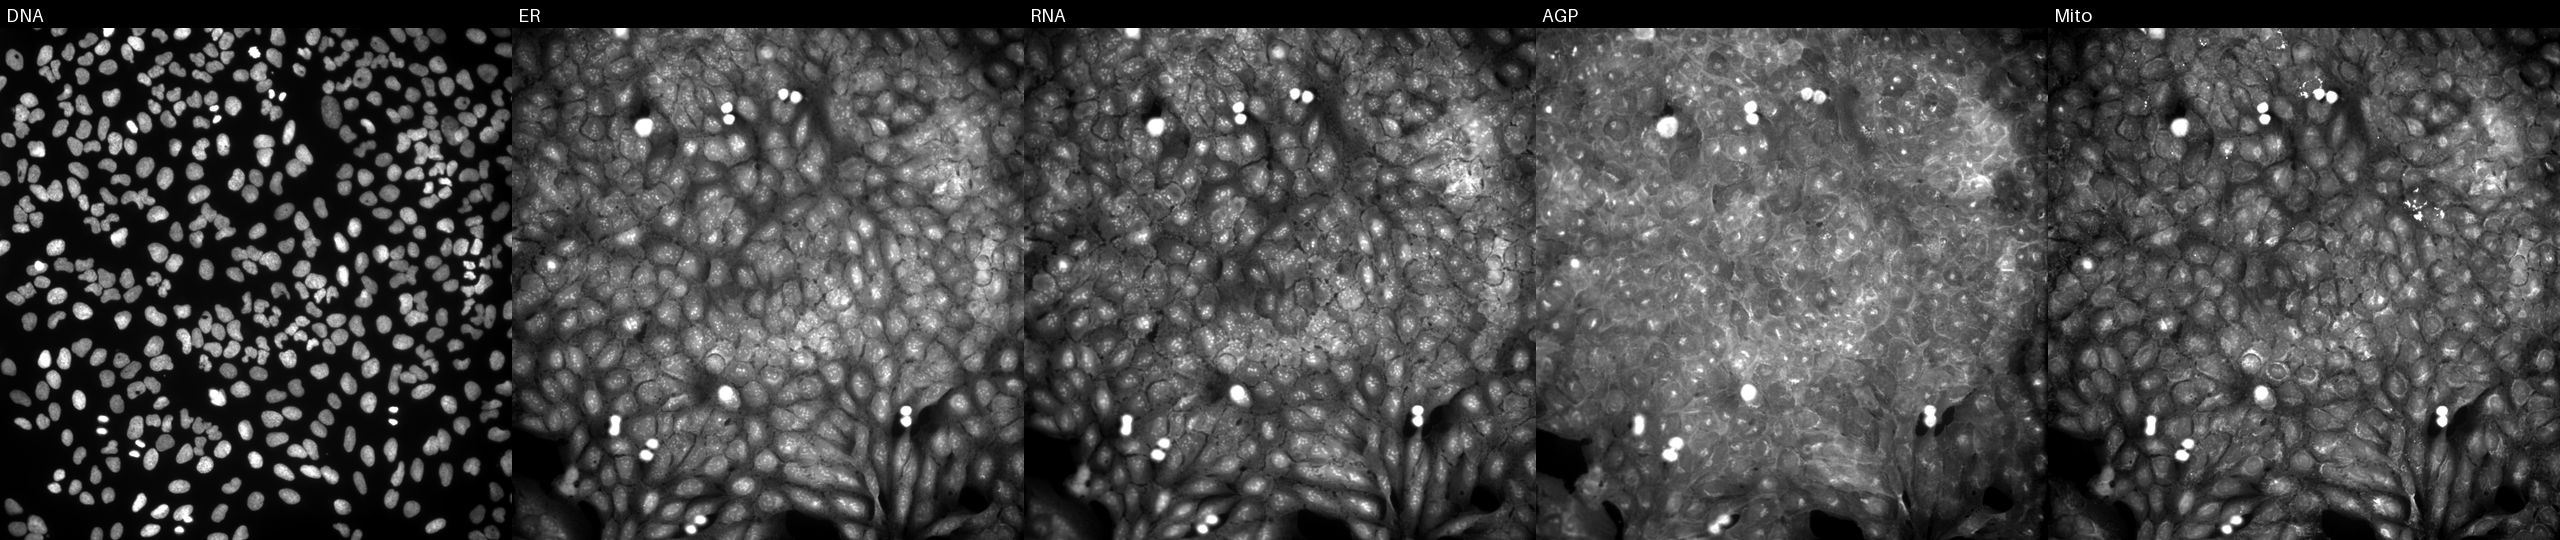
JUMP Cell Painting — COMPOUND plate. U2OS cells treated with DMSO vehicle only (negative control) (JUMP id JCP2022_033924). Panels show, left to right, DNA, ER, RNA, AGP, and Mito.